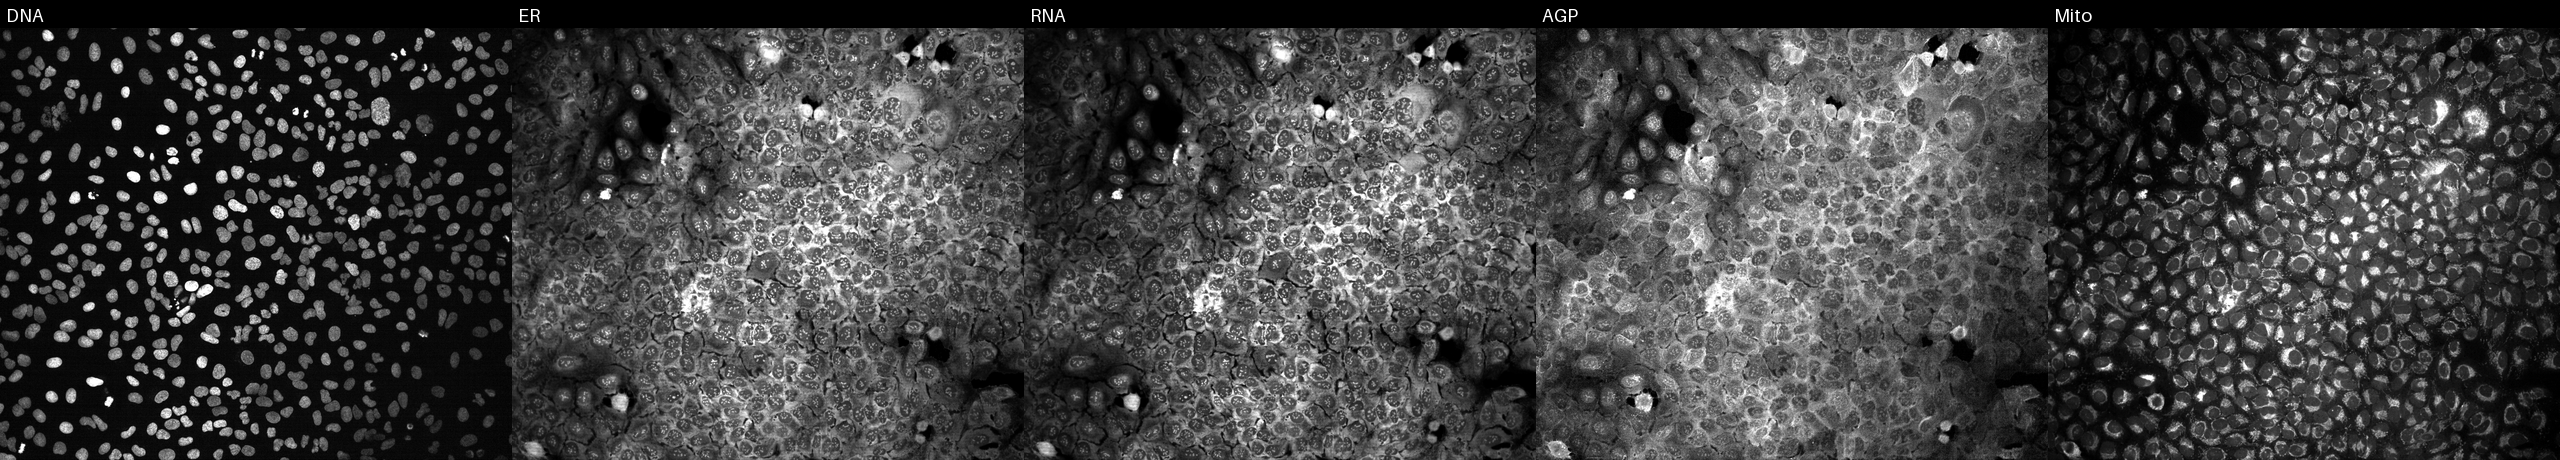
This image strip shows the five Cell Painting channels for a single field of U2OS cells with a non-targeting CRISPR guide (negative control) (JUMP id JCP2022_800002). The five panels, left to right, show DNA (nuclei); ER (endoplasmic reticulum); RNA (nucleoli and cytoplasmic RNA); AGP (actin cytoskeleton, Golgi, and plasma membrane); Mito (mitochondria).